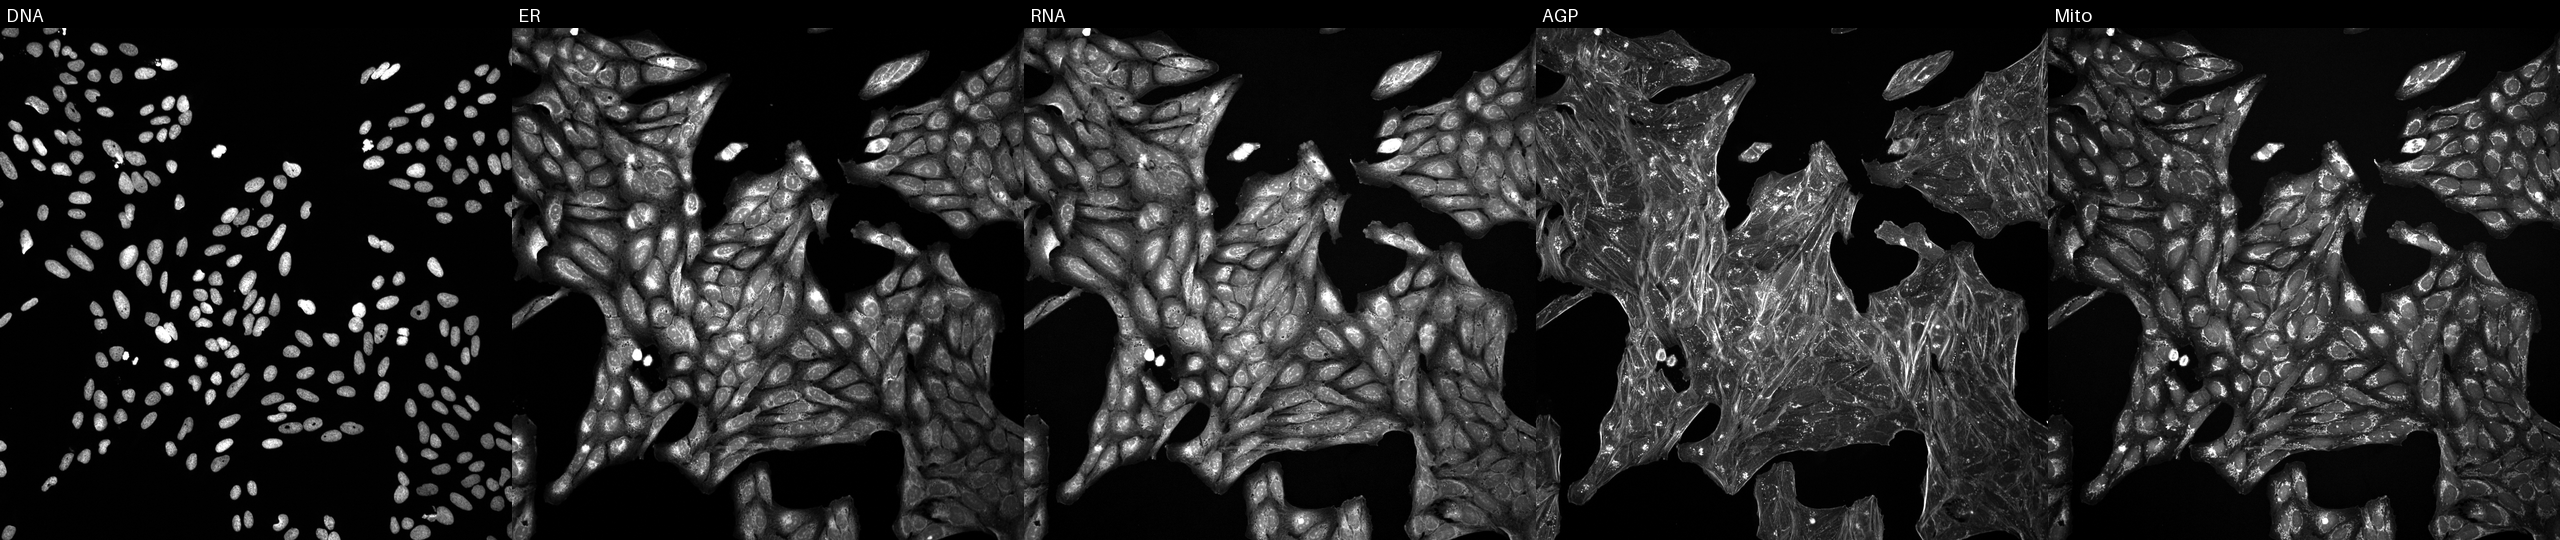
High-content fluorescence microscopy (Cell Painting). Cell line: U2OS. Perturbation: treated with a small-molecule compound (InChIKey AECDBHGVIIRMOI-UHFFFAOYSA-N). The five panels, left to right, show DNA, ER, RNA, AGP, and Mito. Source 5, plate ACPJUM012, well G21.